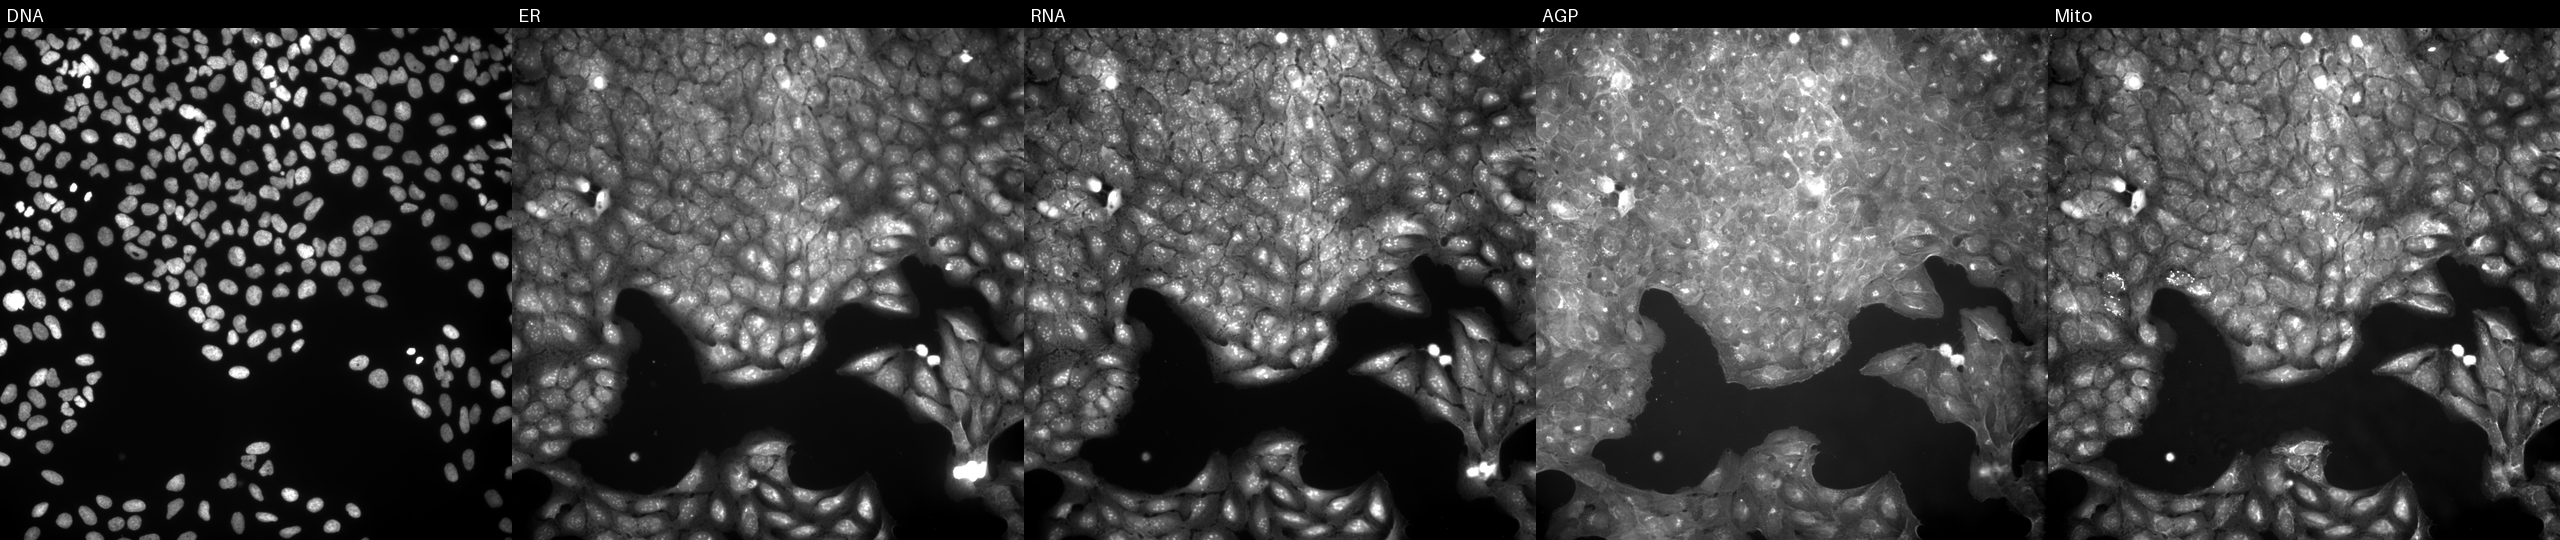
From left to right: Hoechst 33342, concanavalin A, SYTO 14, phalloidin and WGA, MitoTracker. U2OS osteosarcoma cells perturbed with a small-molecule compound (InChIKey AUUUWZZWOMHWKP-UHFFFAOYSA-N) (JUMP id JCP2022_004015). Cell Painting assay, JUMP-CP dataset. Source 9, plate GR00003382, well O30.